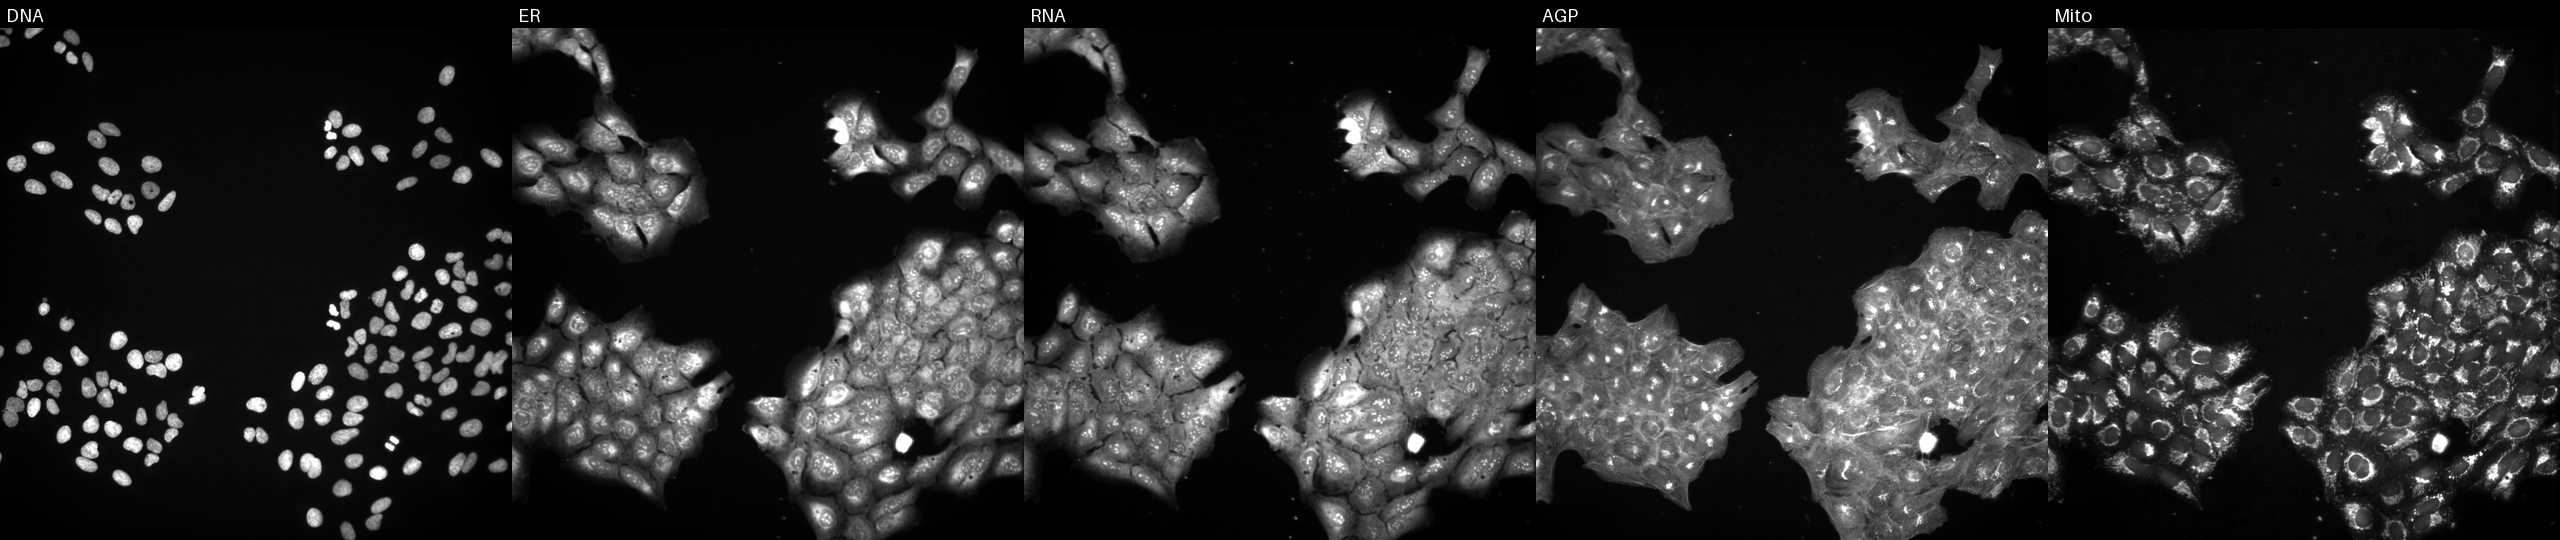
Five-channel Cell Painting image of U2OS cells exposed to a small-molecule compound (JUMP id JCP2022_062592). From left to right: Hoechst 33342, concanavalin A, SYTO 14, phalloidin and WGA, MitoTracker. Source 3, plate JCPQC052, well N03.